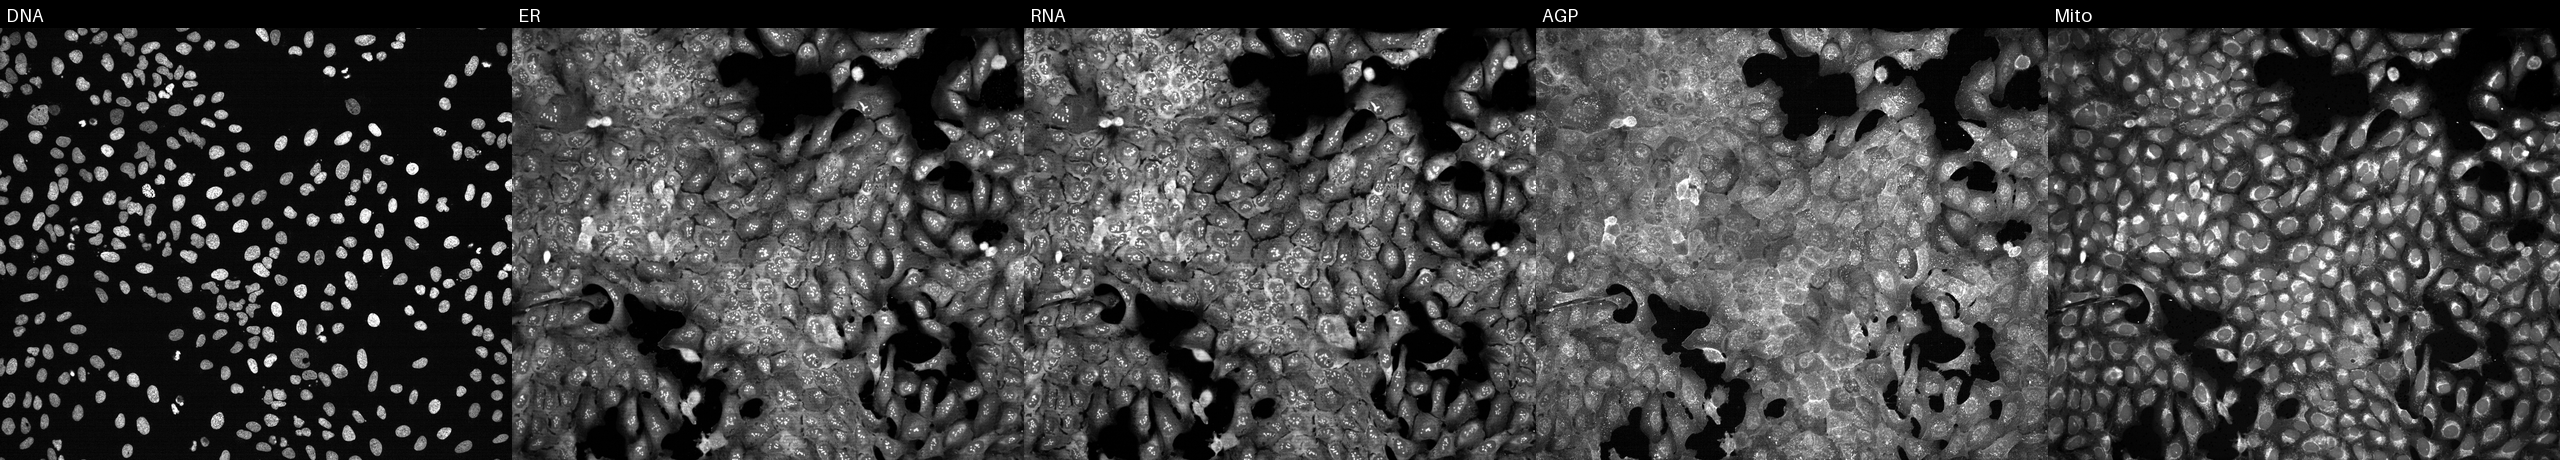
From left to right: DNA (nuclei); ER (endoplasmic reticulum); RNA (nucleoli and cytoplasmic RNA); AGP (actin cytoskeleton, Golgi, and plasma membrane); Mito (mitochondria). U2OS osteosarcoma cells CRISPR-edited to disrupt TXNRD3. Cell Painting assay, JUMP-CP dataset. Source 13, plate CP-CC9-R5-01, well L13.